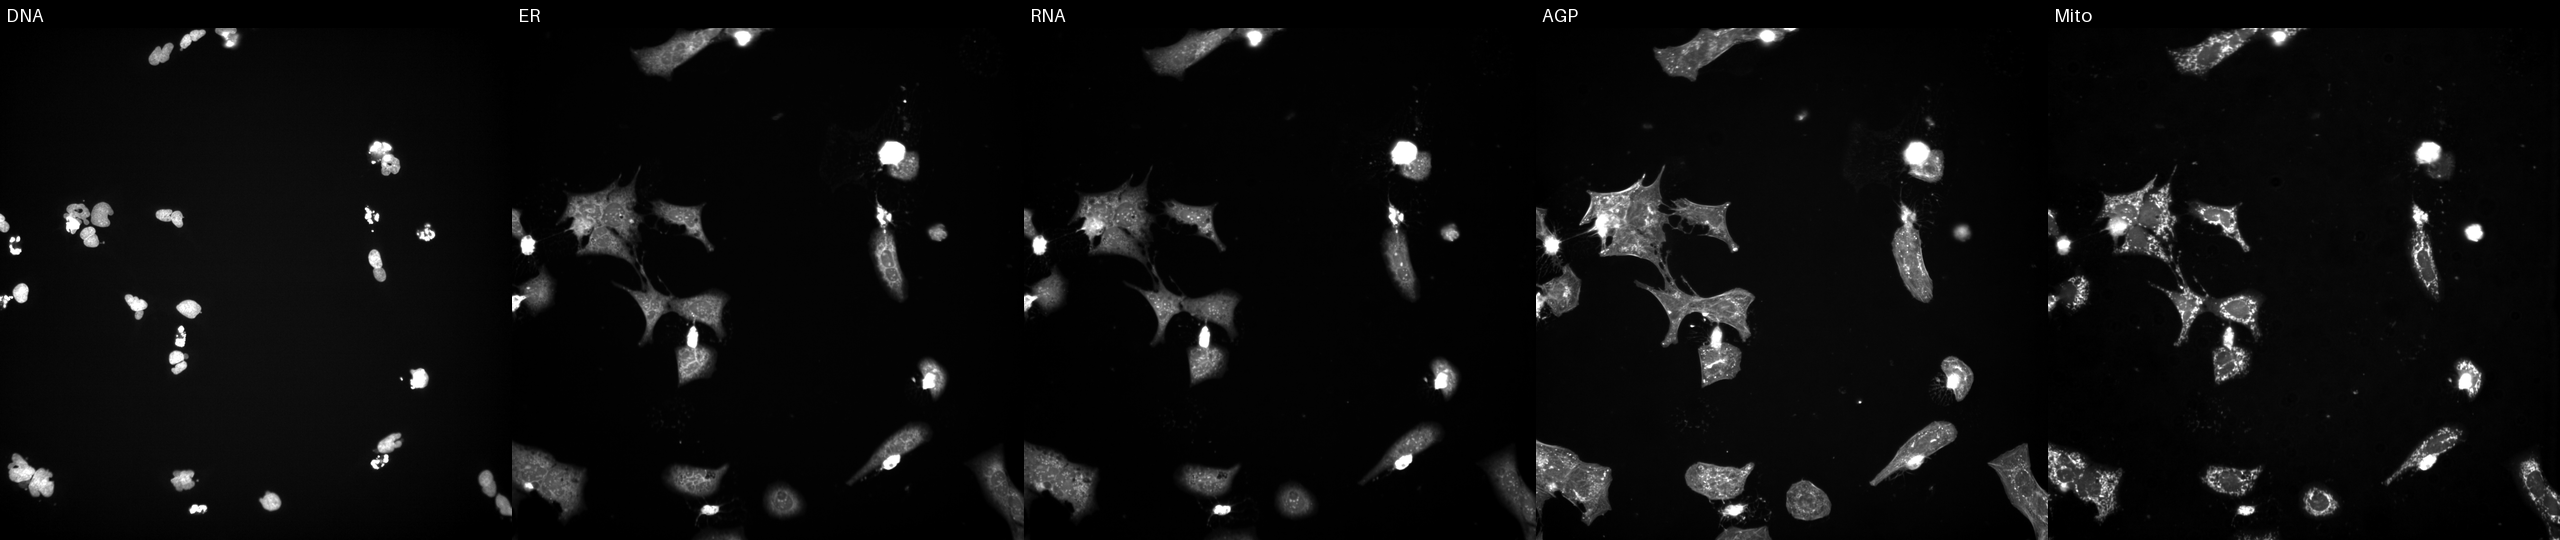
JUMP Cell Painting — TARGET2 plate. U2OS cells exposed to a small-molecule compound (InChIKey MJSHVHLADKXCML-UHFFFAOYSA-N) (JUMP id JCP2022_054601). From left to right: DNA (nuclei); ER (endoplasmic reticulum); RNA (nucleoli and cytoplasmic RNA); AGP (actin cytoskeleton, Golgi, and plasma membrane); Mito (mitochondria). Source 3, plate JCPQC051, well C11.